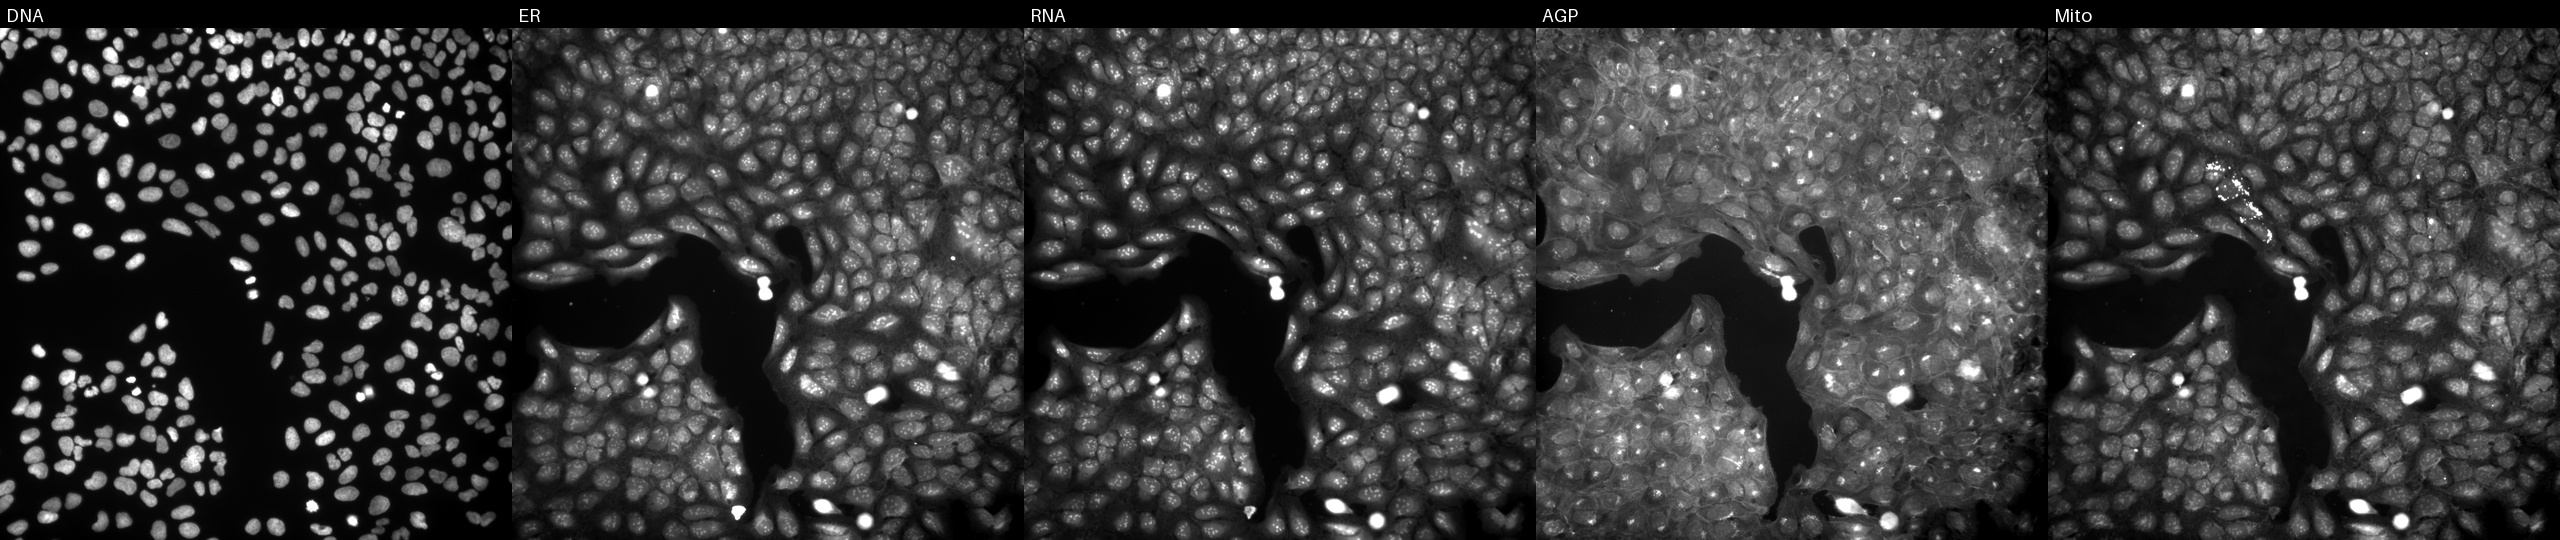
This image strip shows the five Cell Painting channels for a single field of U2OS cells treated with a small-molecule compound (InChIKey XFKRJJZWUYEDJE-UHFFFAOYSA-N) [SMILES: Cc1nn(CC(=O)NC(C)c2ccccc2)c(C)c1[N+](=O)[O-]] (JUMP id JCP2022_103306). Channels (left→right): DNA, ER, RNA, AGP, and Mito. Source 9, plate GR00003382, well B34.